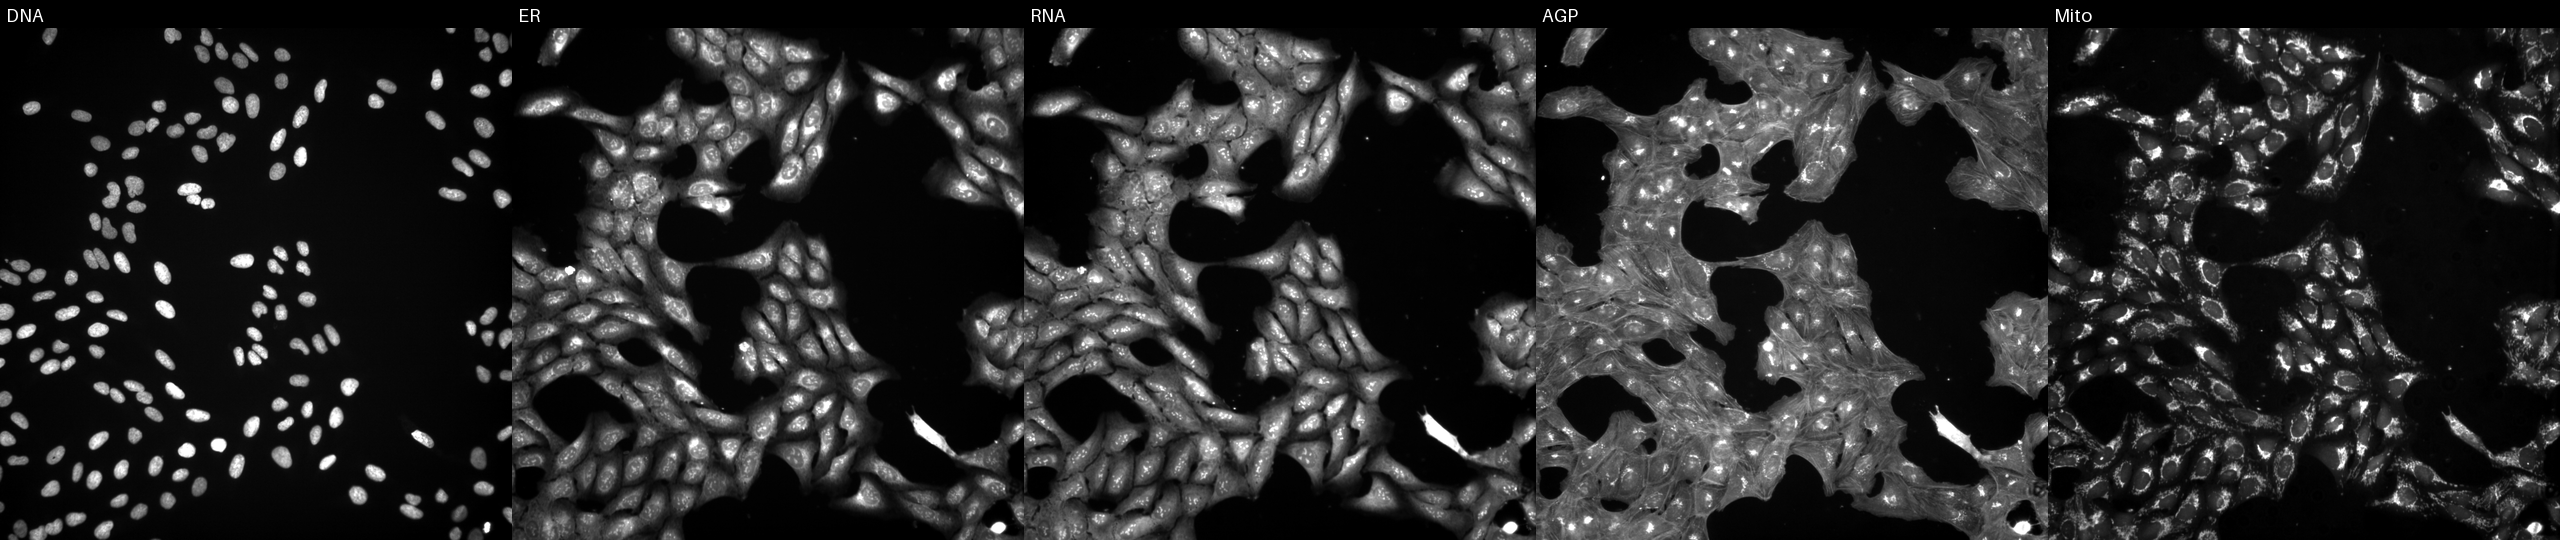
JUMP Cell Painting — COMPOUND plate. U2OS cells exposed to a small-molecule compound (InChIKey GZTMBGCHTPVDSN-UHFFFAOYSA-N) [SMILES: CN(C)S(=O)(=O)c1cccc(NC(=O)COc2nc3ccccc3nc2N2CCOCC2)c1]. Panels show, left to right, DNA (nuclei); ER (endoplasmic reticulum); RNA (nucleoli and cytoplasmic RNA); AGP (actin cytoskeleton, Golgi, and plasma membrane); Mito (mitochondria). Source 3, plate BR5867a3, well L09.